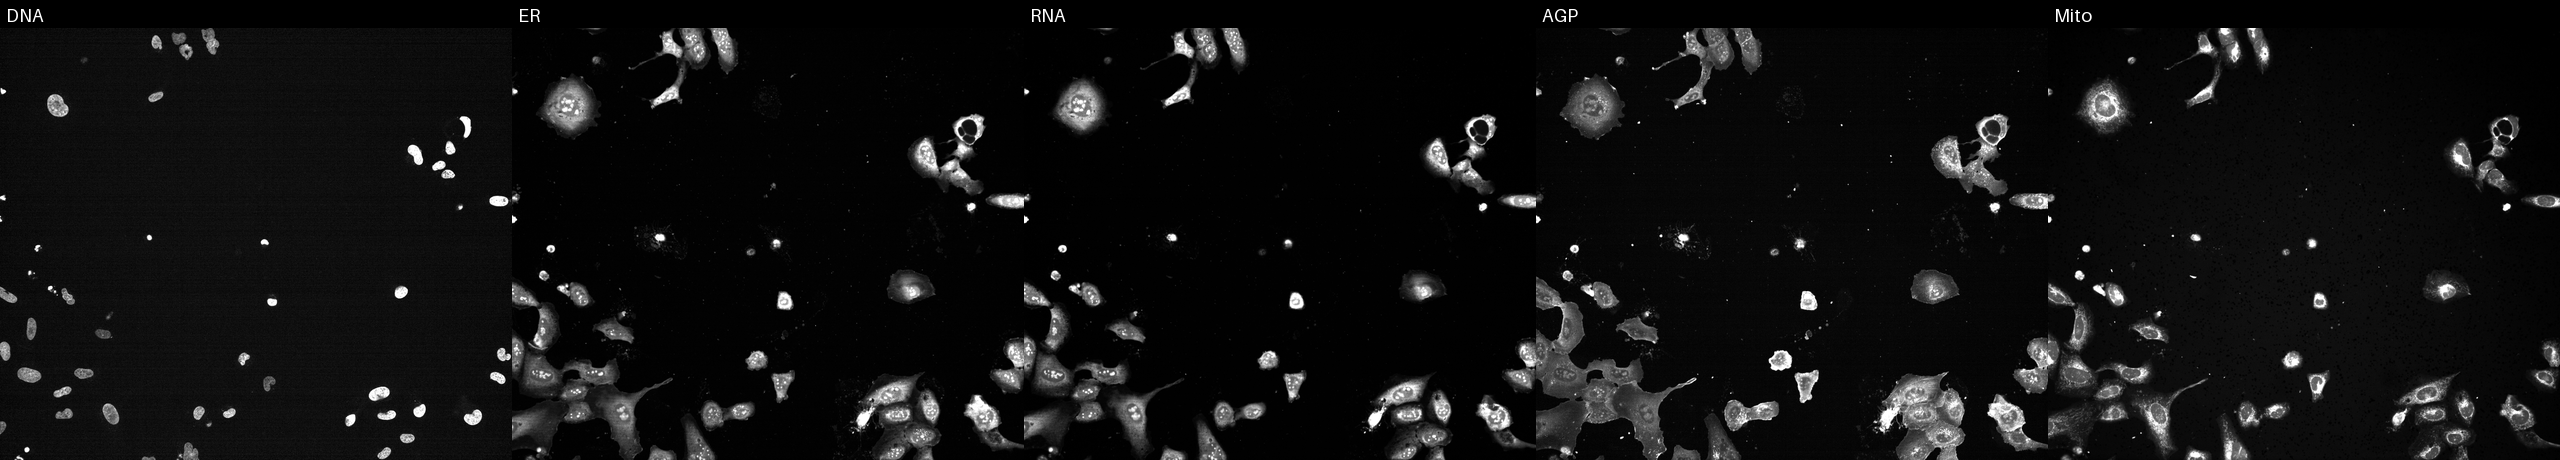
JUMP Cell Painting — CRISPR plate. U2OS cells following CRISPR knockout of ACOT6 (JUMP id JCP2022_800121). The five panels, left to right, show DNA (nuclei); ER (endoplasmic reticulum); RNA (nucleoli and cytoplasmic RNA); AGP (actin cytoskeleton, Golgi, and plasma membrane); Mito (mitochondria). Source 13, plate CP-CC9-R6-19, well F11.